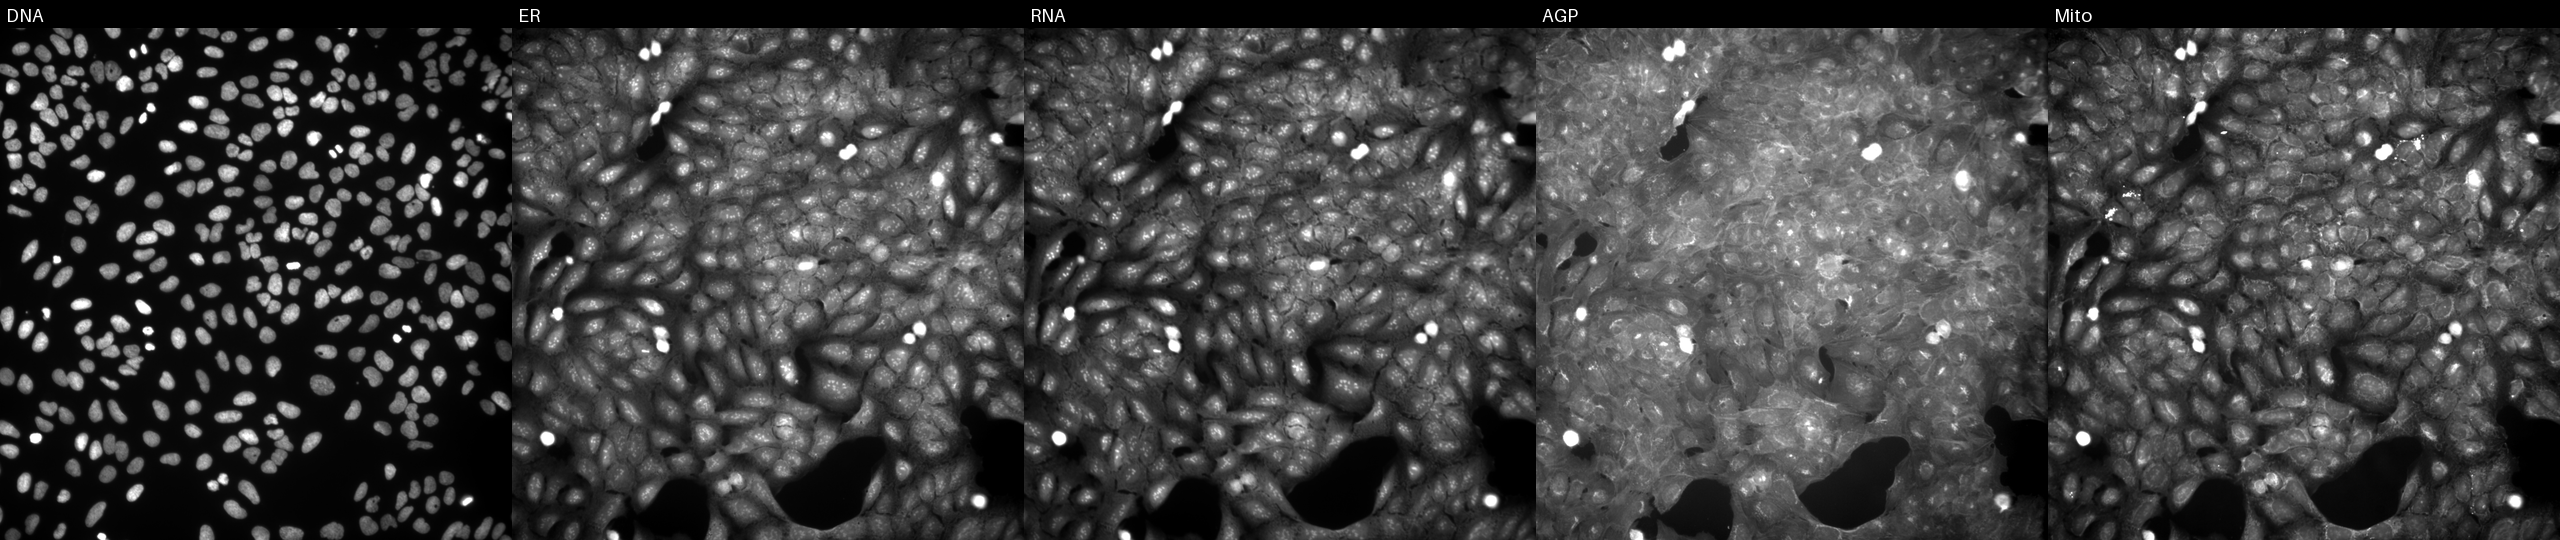
This image strip shows the five Cell Painting channels for a single field of U2OS cells perturbed with a small-molecule compound (InChIKey YMOCUVYPANPNFT-UHFFFAOYSA-N) (JUMP id JCP2022_109423). The five panels, left to right, show DNA, ER, RNA, AGP, and Mito. Source 9, plate GR00003381, well D38.